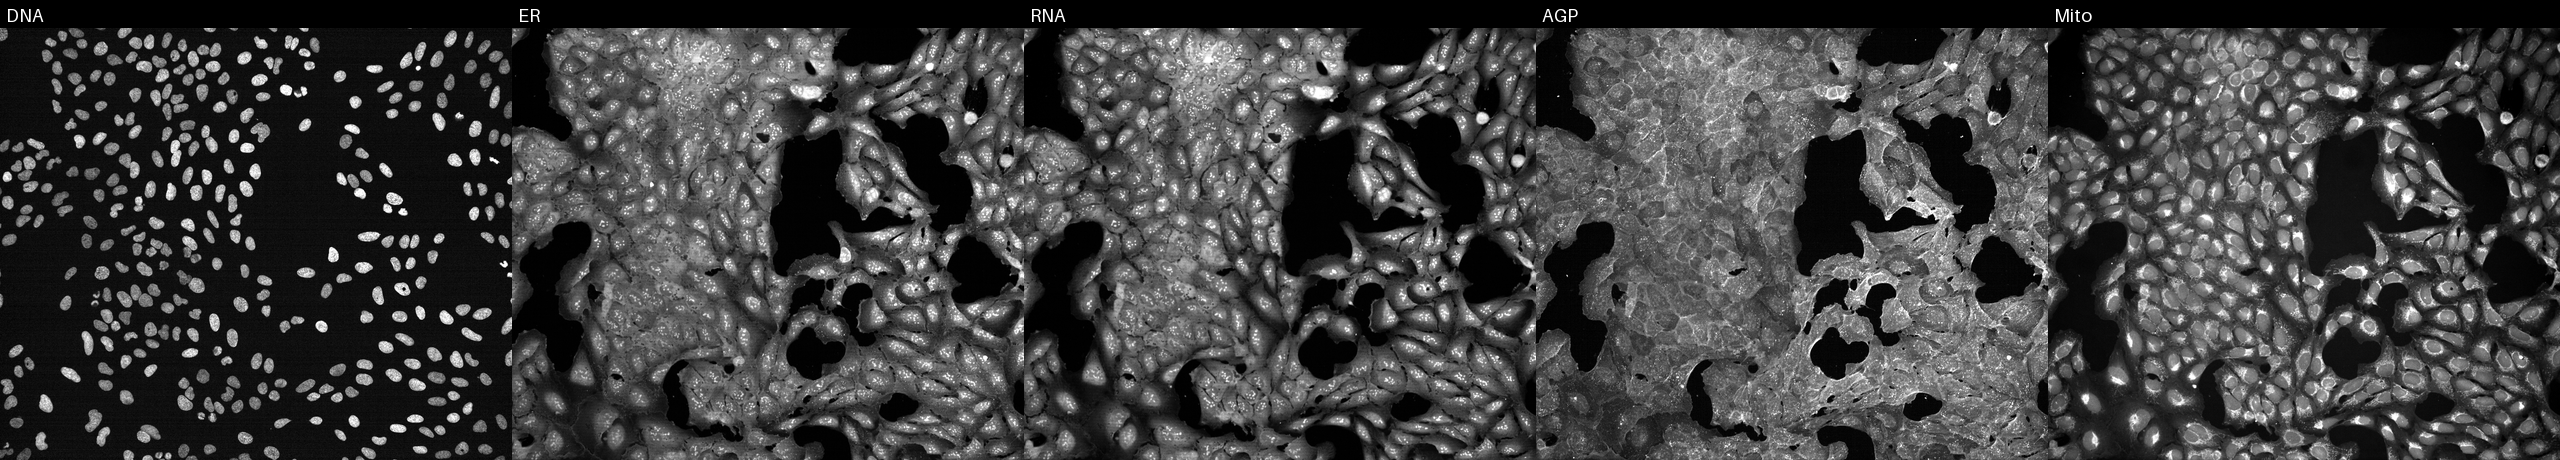
JUMP Cell Painting — TARGET2 plate. U2OS cells treated with a small-molecule compound (InChIKey PIMZUZSSNYHVCU-UHFFFAOYSA-N) [SMILES: C=C(C)C1C2OC(=O)C1C1(O)CC3OC34C(=O)OC2C14C]. Panels show, left to right, DNA, ER, RNA, AGP, and Mito.